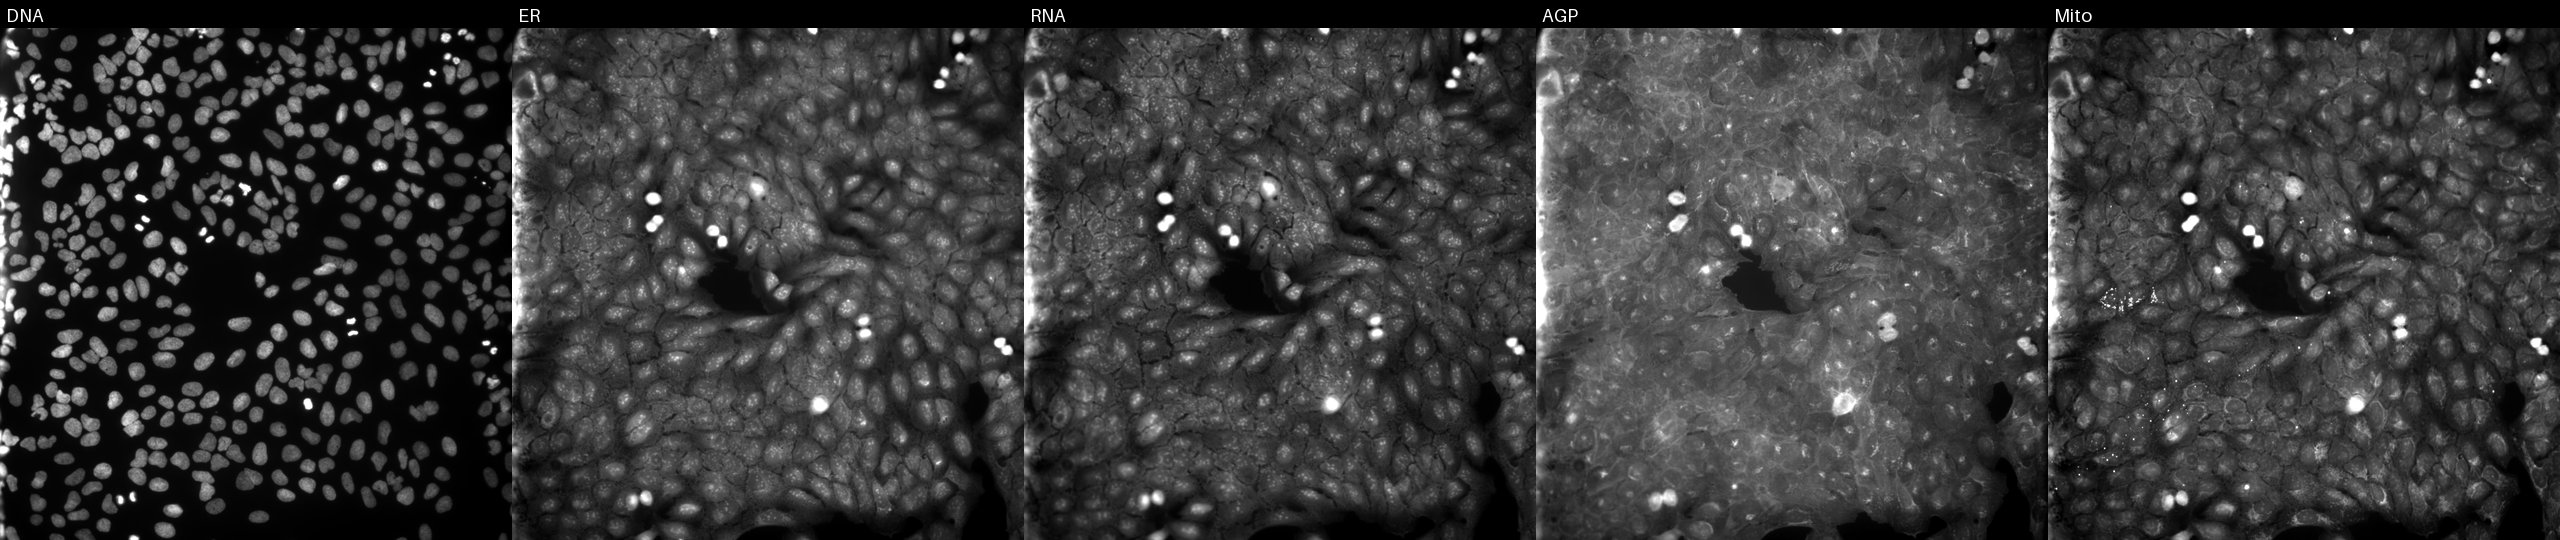
This image strip shows the five Cell Painting channels for a single field of U2OS cells treated with a small-molecule compound (InChIKey VLNVSEACPINPHF-UHFFFAOYSA-N) (JUMP id JCP2022_094773). Channels (left→right): Hoechst 33342, concanavalin A, SYTO 14, phalloidin and WGA, MitoTracker.